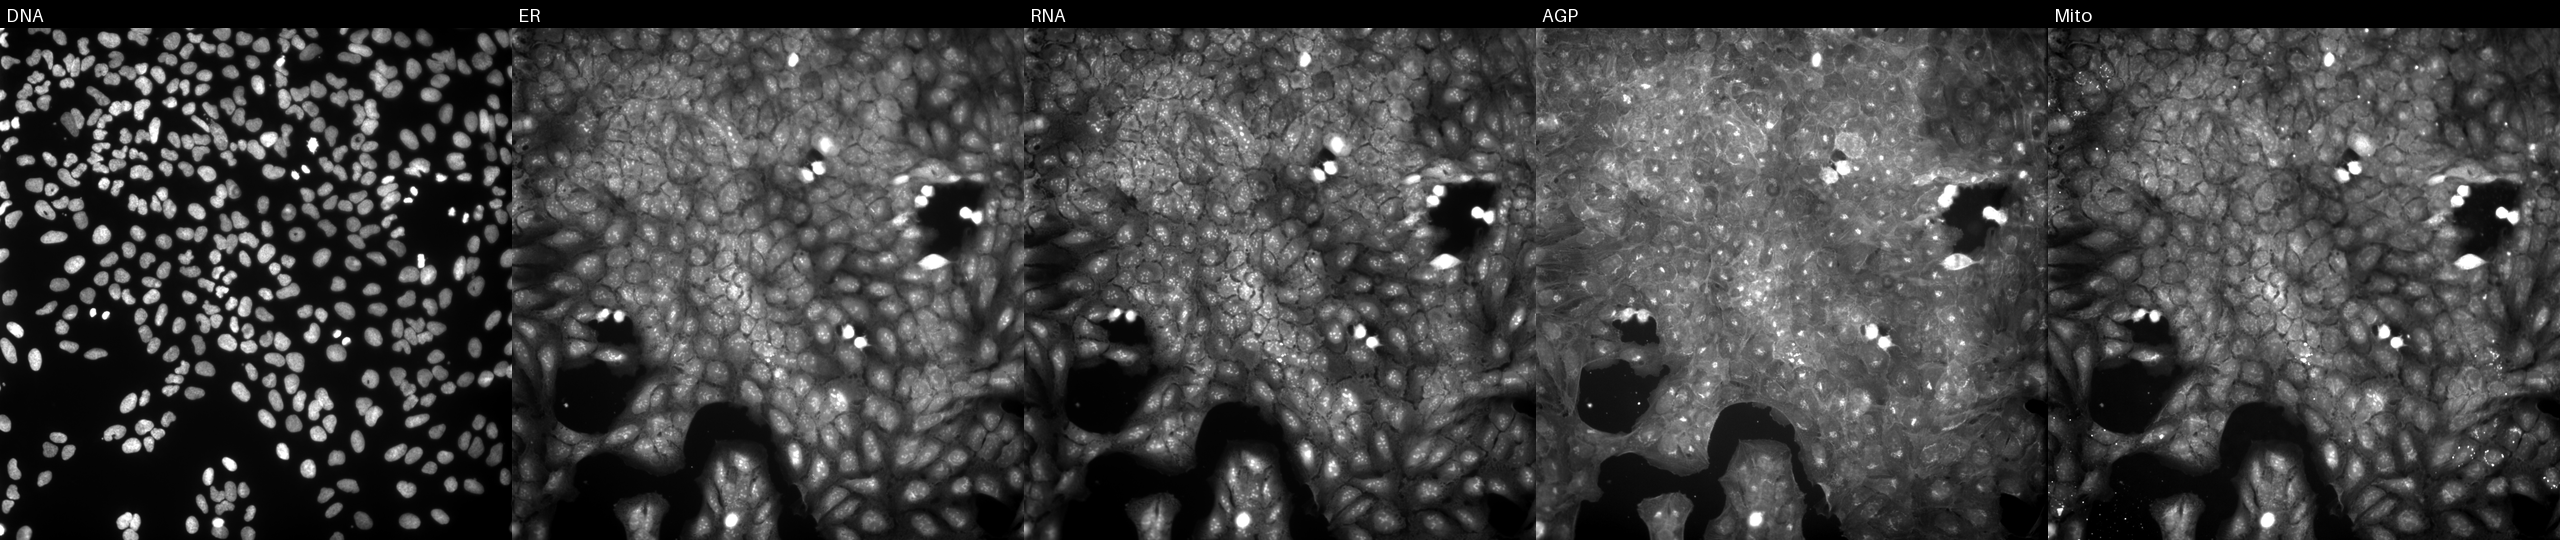
High-content fluorescence microscopy (Cell Painting). Cell line: U2OS. Perturbation: perturbed with a small-molecule compound (InChIKey HGGDJDHWOMRVBP-UHFFFAOYSA-N). Panels show, left to right, DNA, ER, RNA, AGP, and Mito.